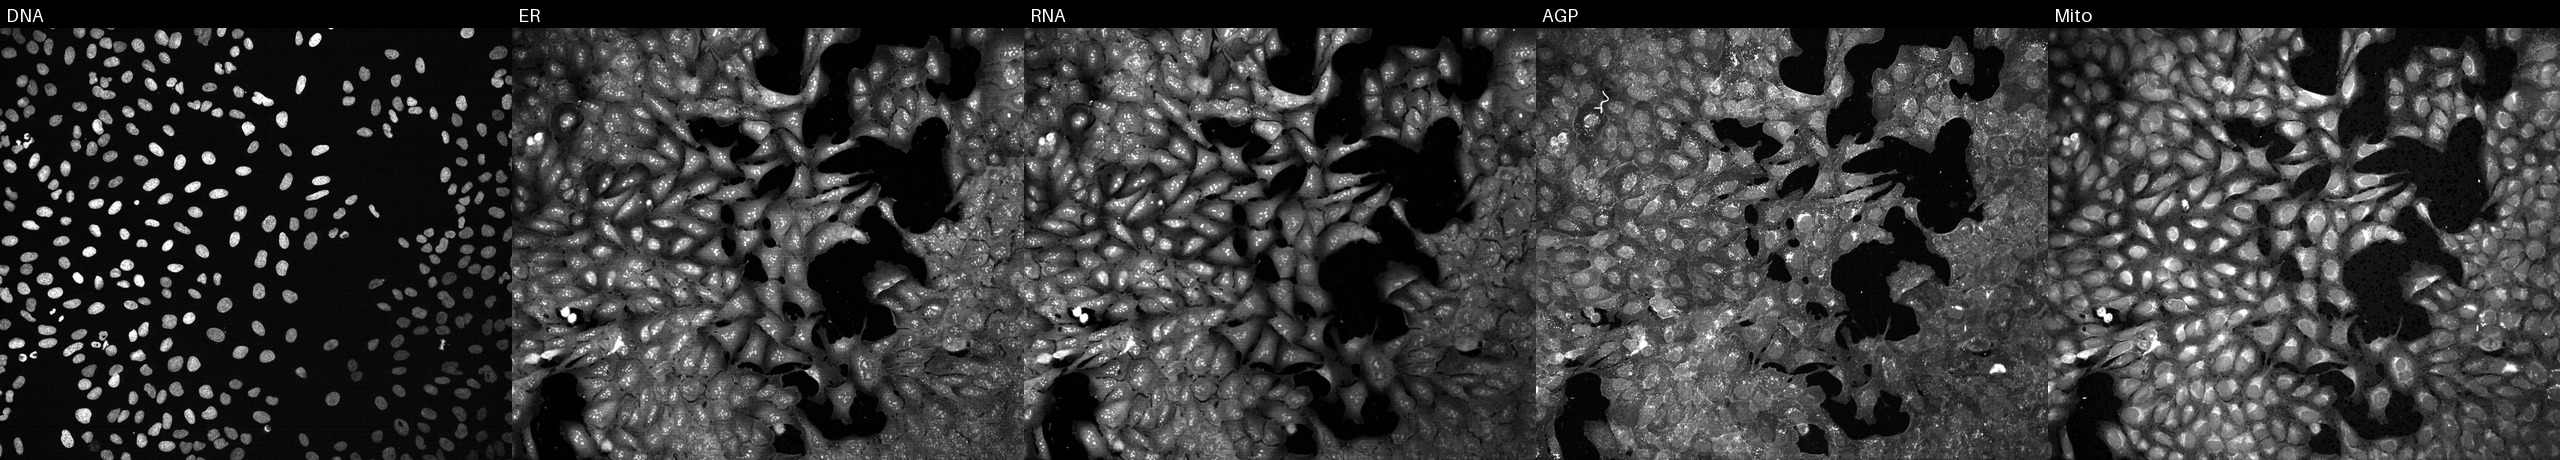
U2OS cells, Cell Painting assay, treated with aloxistatin (positive-control compound) (JUMP id JCP2022_085227). The five panels, left to right, show DNA, ER, RNA, AGP, and Mito. Each panel is percentile-stretched 16-bit fluorescence.